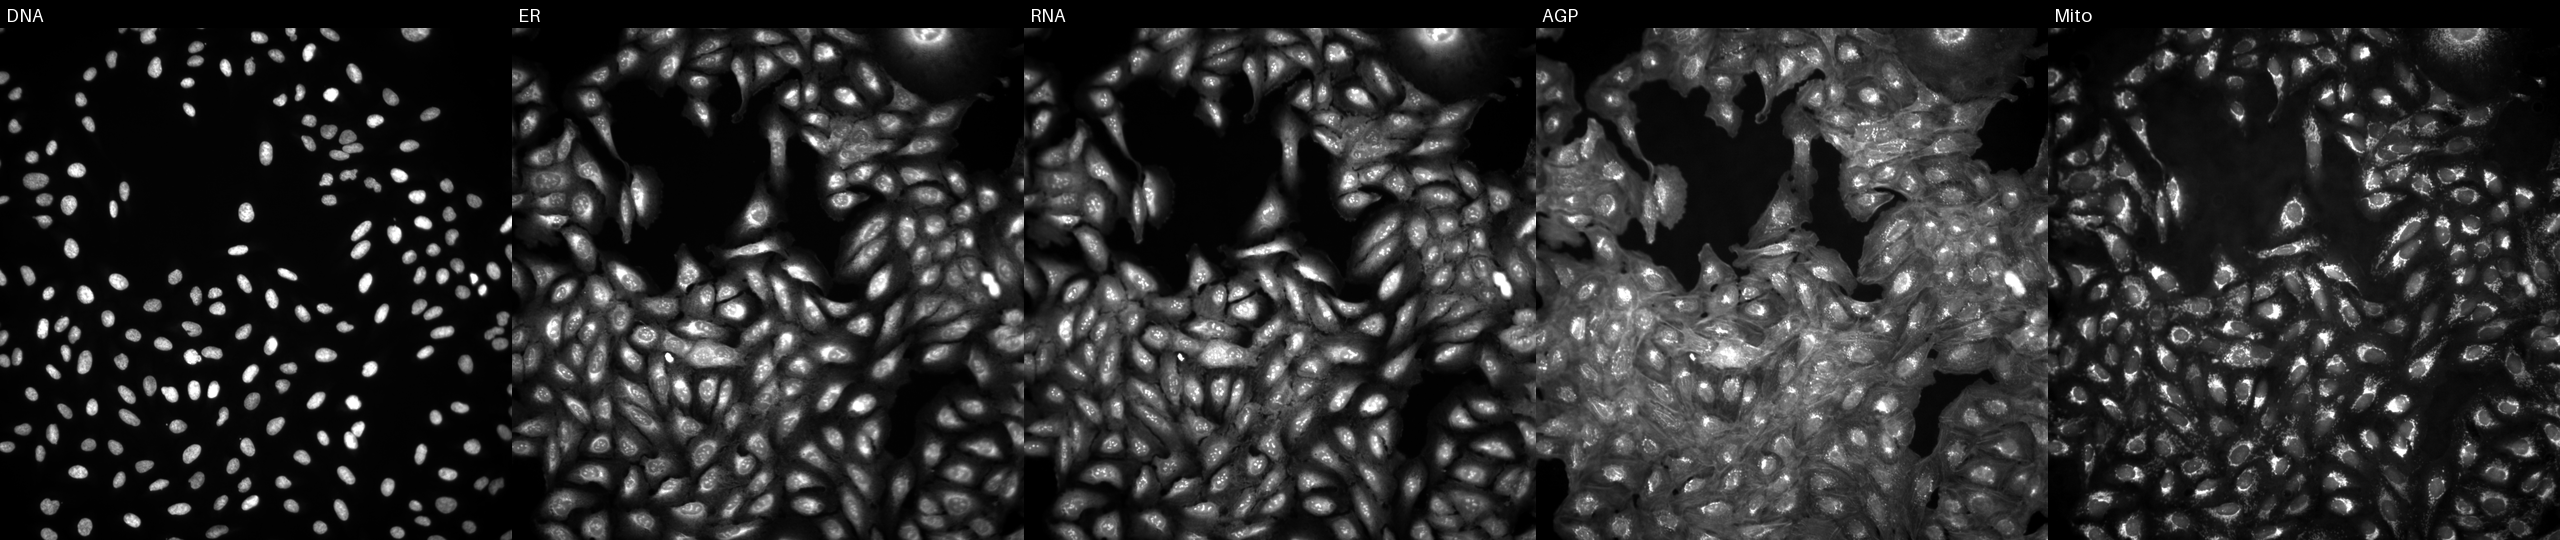
Panels show, left to right, Hoechst 33342, concanavalin A, SYTO 14, phalloidin and WGA, MitoTracker. U2OS osteosarcoma cells in an empty control well (no perturbation). Cell Painting assay, JUMP-CP dataset.